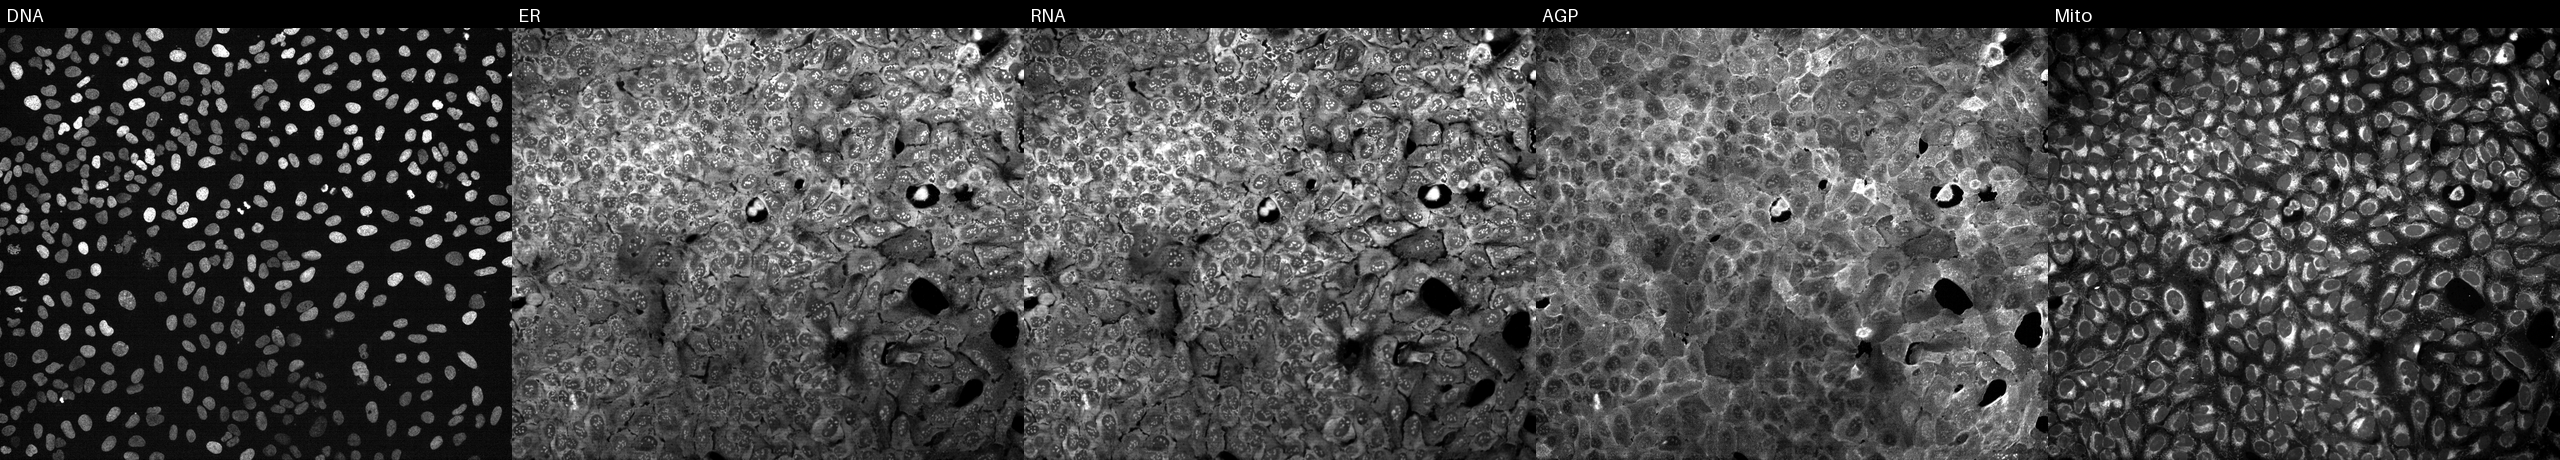
Five-channel Cell Painting image of U2OS cells following CRISPR knockout of XRCC2. Panels show, left to right, DNA (nuclei); ER (endoplasmic reticulum); RNA (nucleoli and cytoplasmic RNA); AGP (actin cytoskeleton, Golgi, and plasma membrane); Mito (mitochondria).